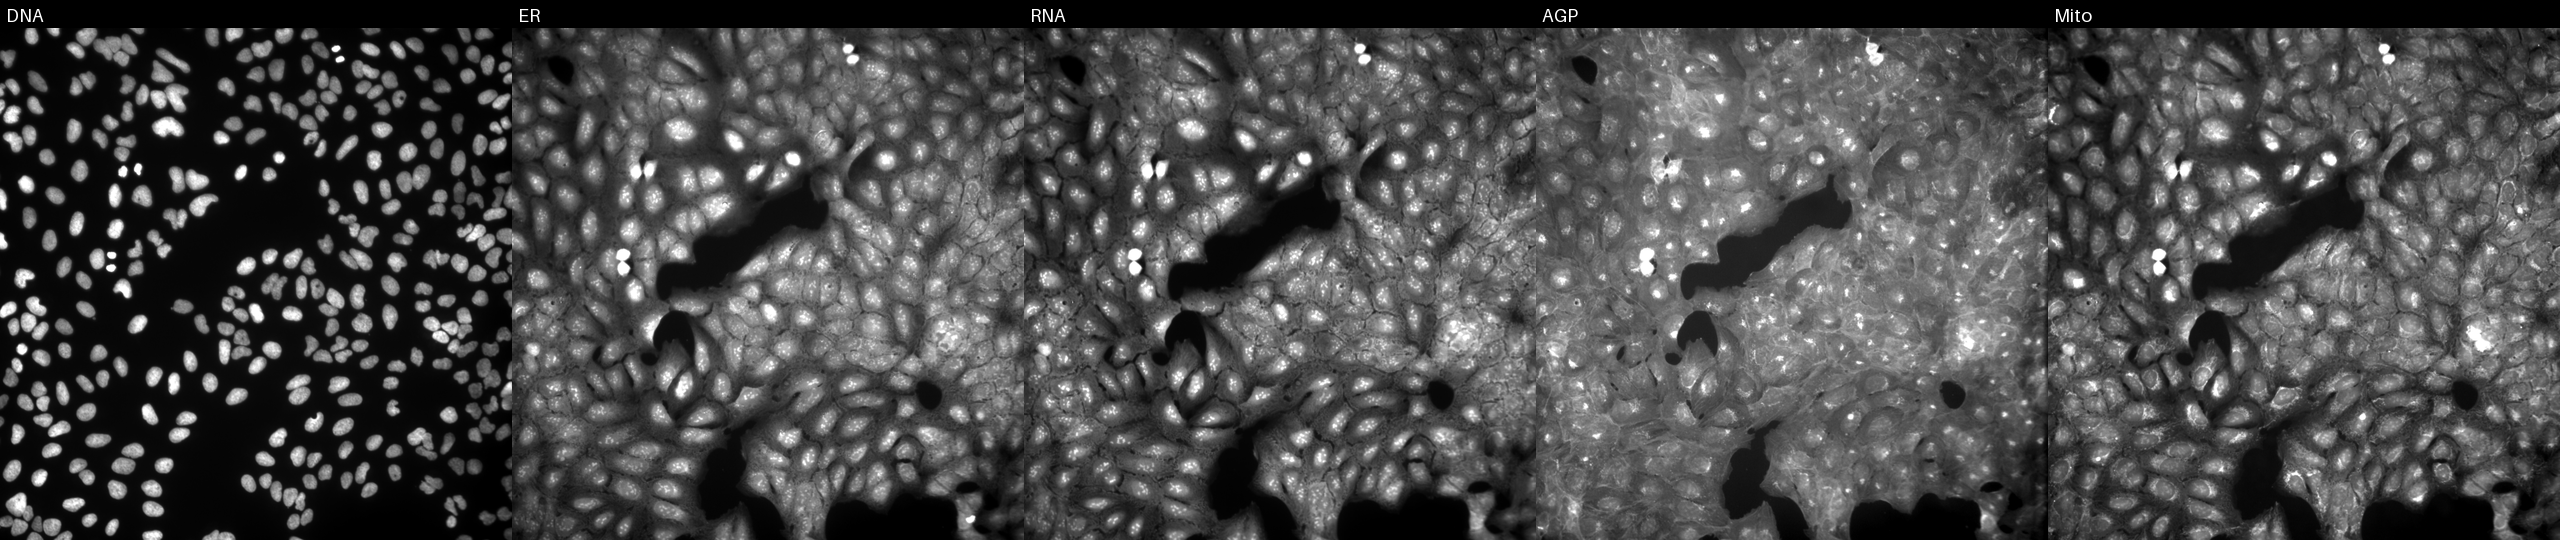
This image strip shows the five Cell Painting channels for a single field of U2OS cells exposed to a small-molecule compound (InChIKey XXQHPVGGNYOXSK-UHFFFAOYSA-N). From left to right: DNA (nuclei); ER (endoplasmic reticulum); RNA (nucleoli and cytoplasmic RNA); AGP (actin cytoskeleton, Golgi, and plasma membrane); Mito (mitochondria).